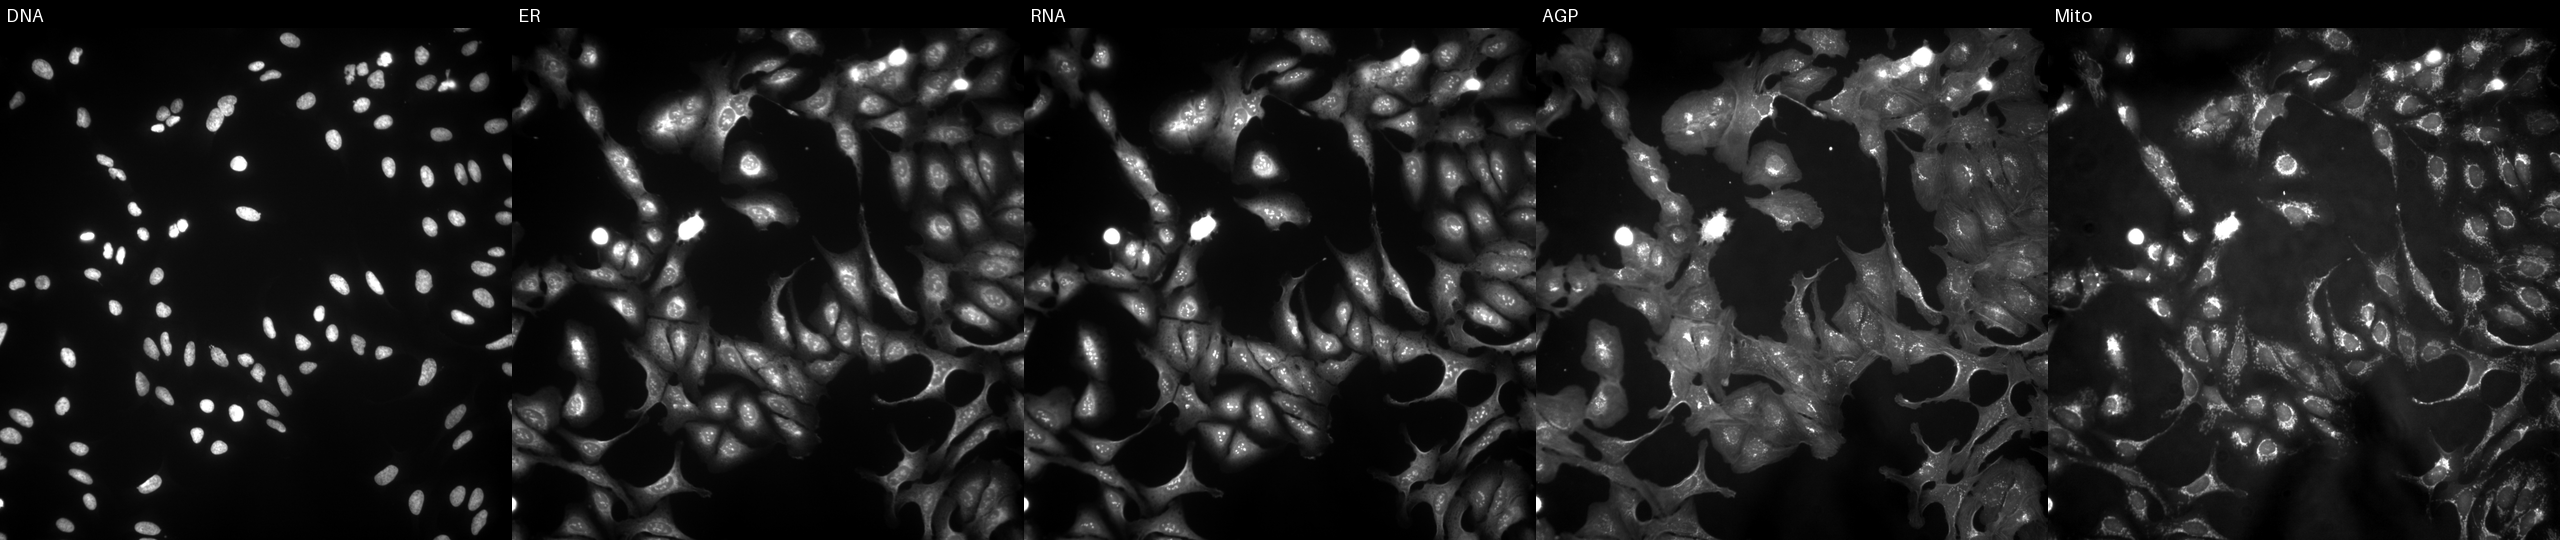
Five-channel Cell Painting image of U2OS cells overexpressing FLOT1 via ORF transduction (JUMP id JCP2022_902206). Channels (left→right): Hoechst 33342, concanavalin A, SYTO 14, phalloidin and WGA, MitoTracker.